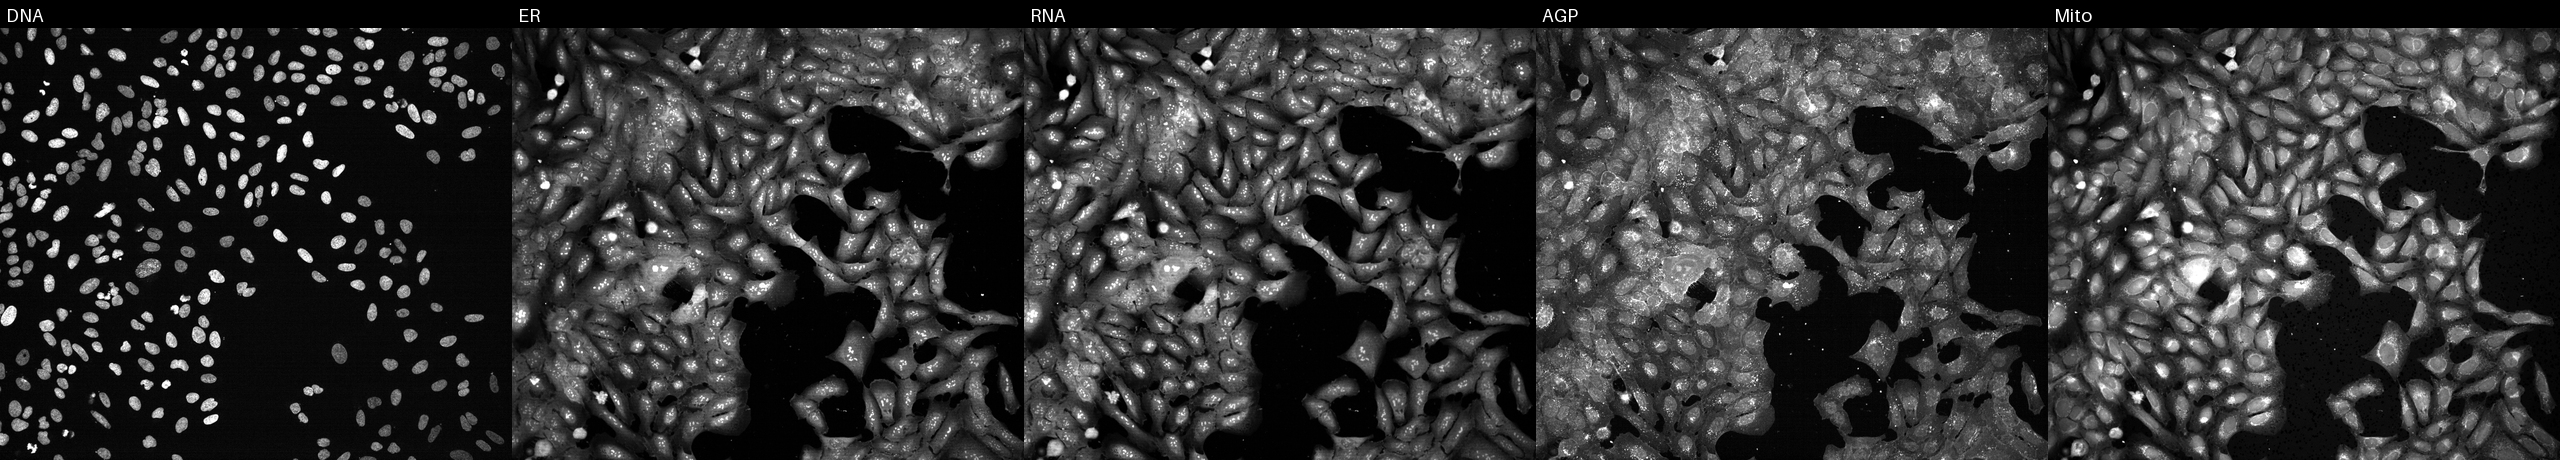
Panels show, left to right, Hoechst 33342, concanavalin A, SYTO 14, phalloidin and WGA, MitoTracker. U2OS osteosarcoma cells with BAG1 knocked out by CRISPR. Cell Painting assay, JUMP-CP dataset.